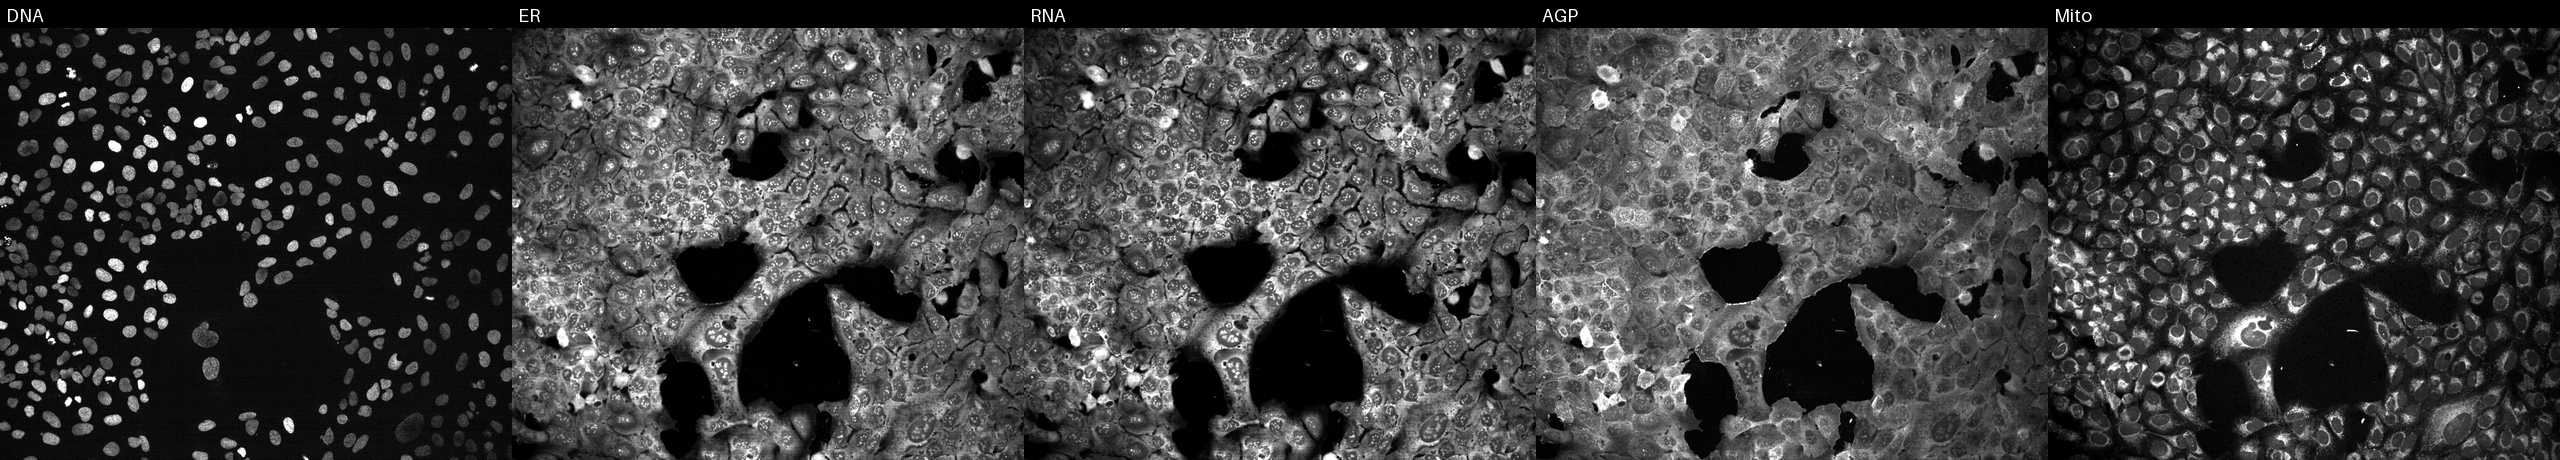
Five-channel Cell Painting image of U2OS cells CRISPR-edited to disrupt ABCC6 (JUMP id JCP2022_800048). Panels show, left to right, DNA, ER, RNA, AGP, and Mito.